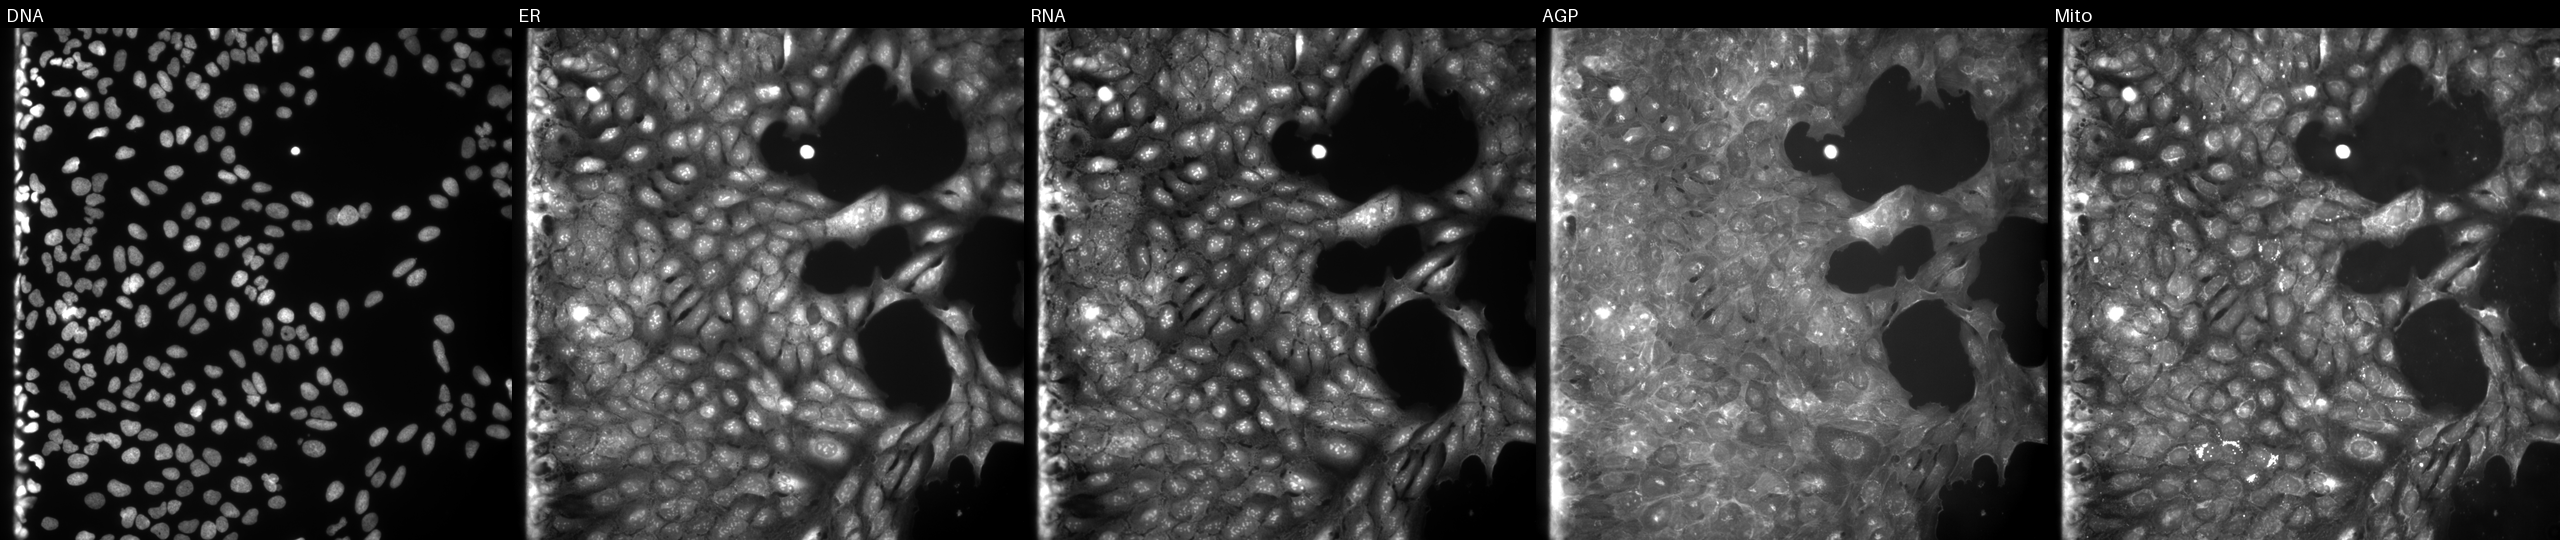
This image strip shows the five Cell Painting channels for a single field of U2OS cells perturbed with a small-molecule compound (InChIKey IELBMTPOEINEAN-UHFFFAOYSA-N) (JUMP id JCP2022_034541). Channels (left→right): DNA, ER, RNA, AGP, and Mito.